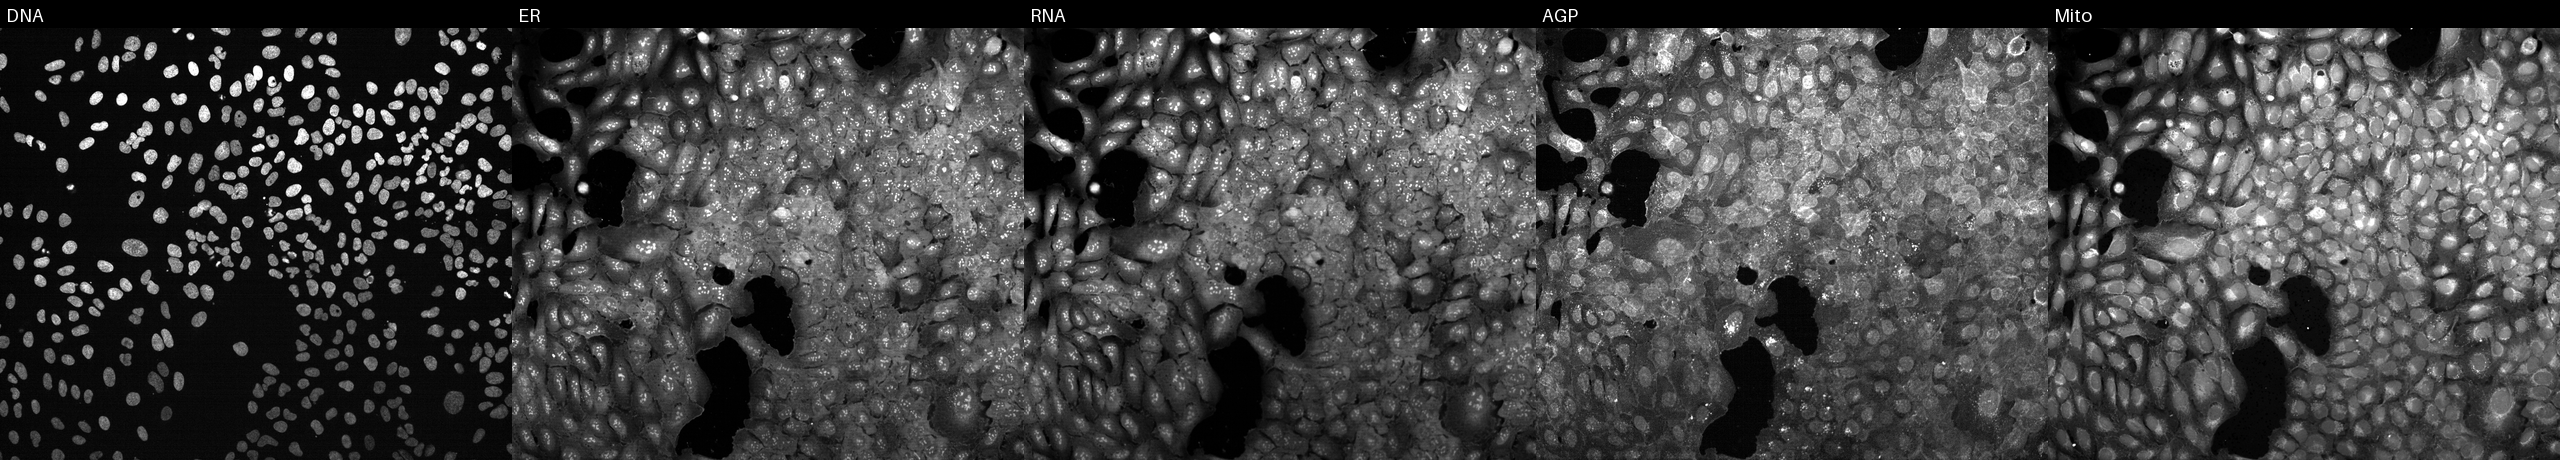
JUMP Cell Painting — CRISPR plate. U2OS cells following CRISPR knockout of RAP2C. Panels show, left to right, DNA, ER, RNA, AGP, and Mito.